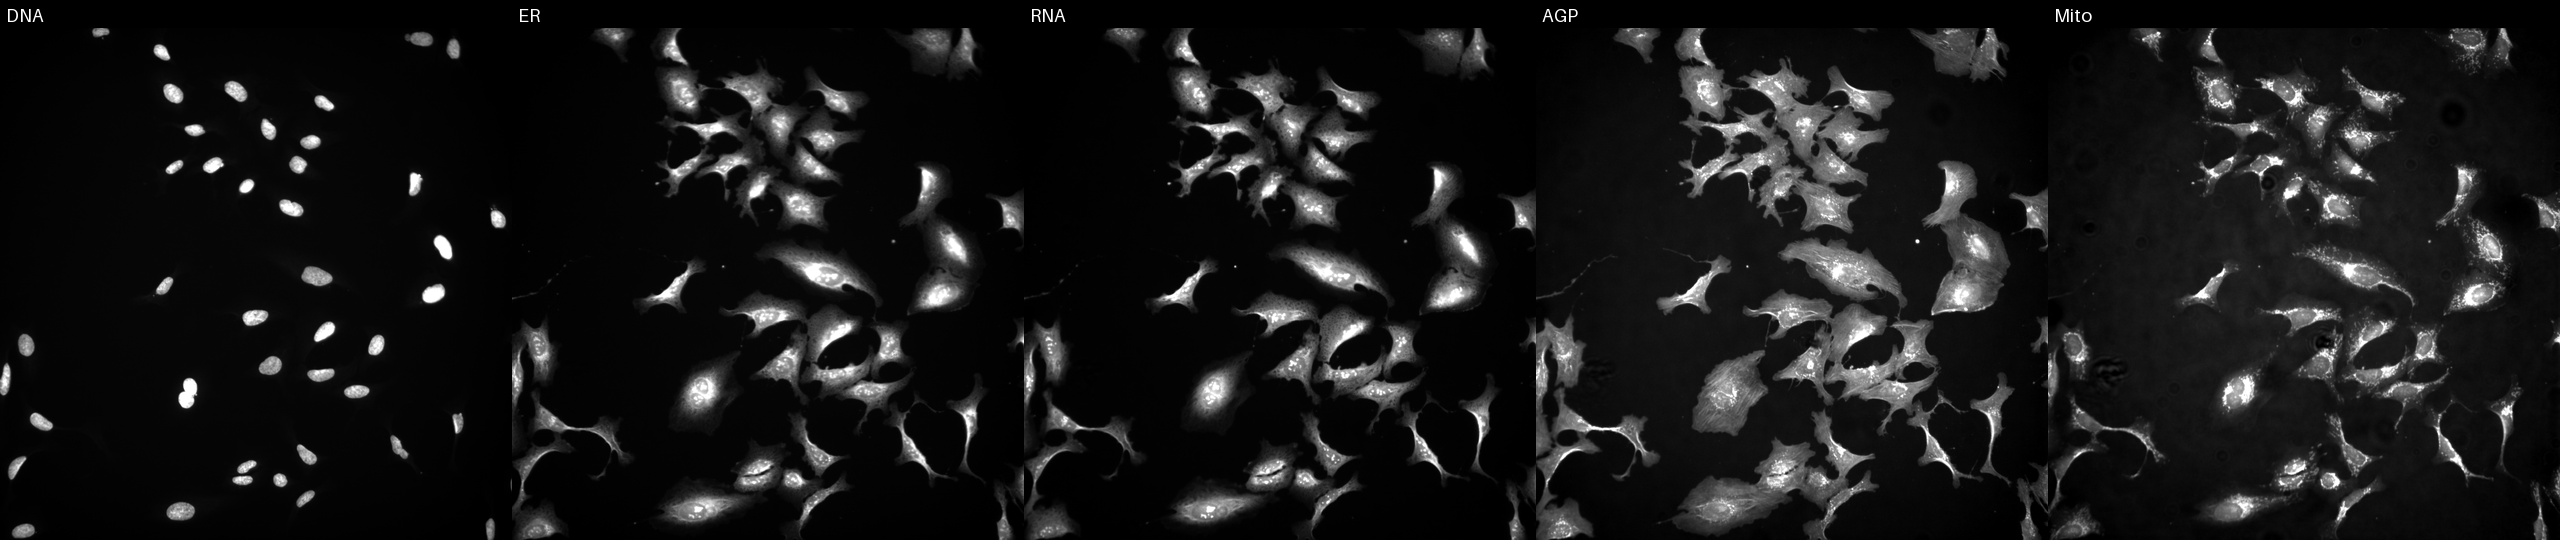
JUMP Cell Painting — ORF plate. U2OS cells overexpressing PANK4 via ORF transduction (JUMP id JCP2022_914106). The five panels, left to right, show Hoechst 33342, concanavalin A, SYTO 14, phalloidin and WGA, MitoTracker. Source 4, plate BR00123945, well C15.